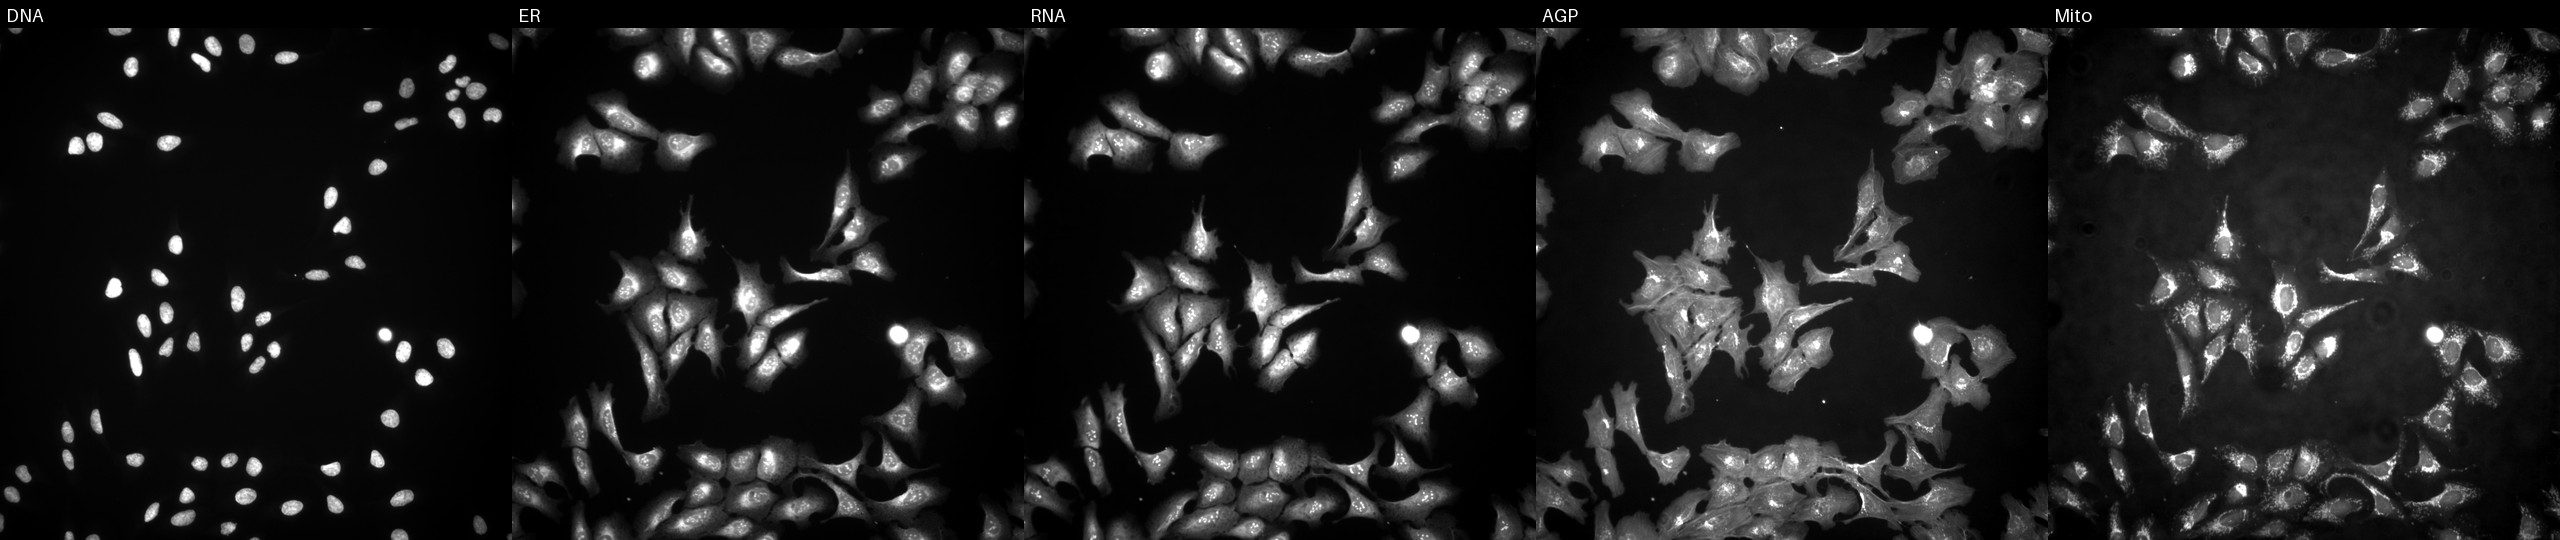
U2OS cells, Cell Painting assay, overexpressing NREP via ORF transduction. The five panels, left to right, show DNA (nuclei); ER (endoplasmic reticulum); RNA (nucleoli and cytoplasmic RNA); AGP (actin cytoskeleton, Golgi, and plasma membrane); Mito (mitochondria). Each panel is percentile-stretched 16-bit fluorescence.